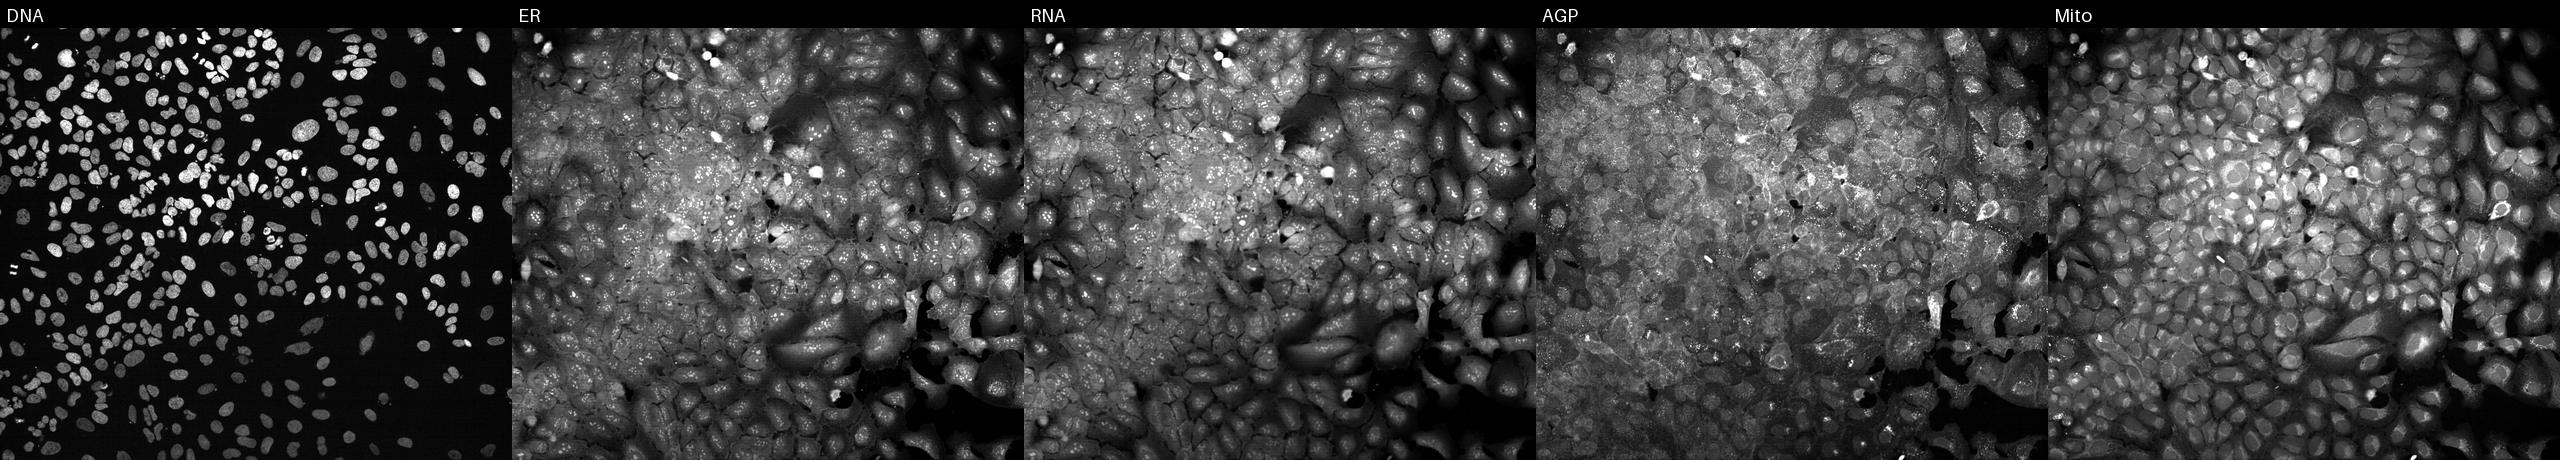
High-content fluorescence microscopy (Cell Painting). Cell line: U2OS. Perturbation: with GJA4 knocked out by CRISPR (JUMP id JCP2022_802693). Panels show, left to right, Hoechst 33342, concanavalin A, SYTO 14, phalloidin and WGA, MitoTracker. Source 13, plate CP-CC9-R1-01, well N04.